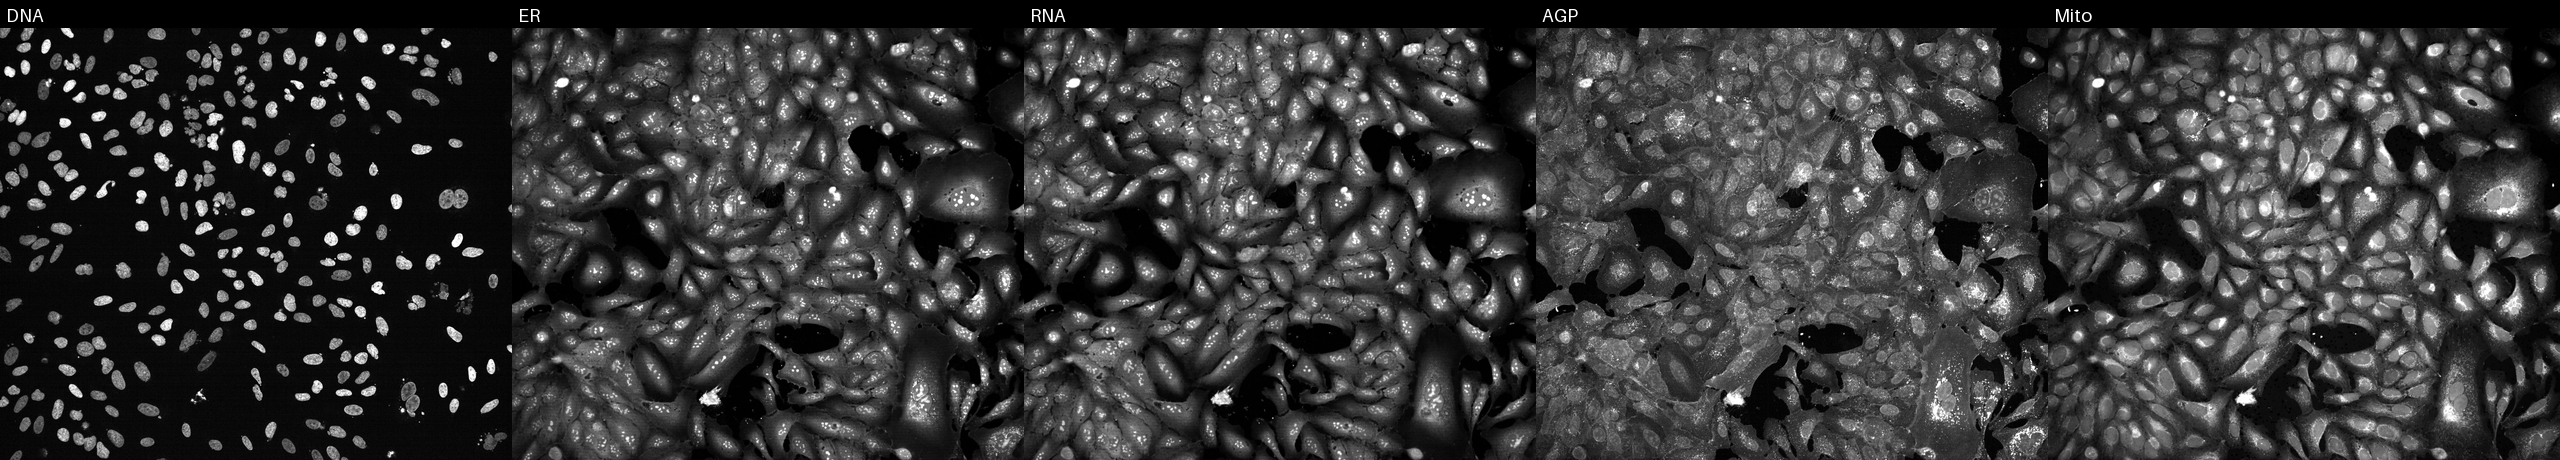
High-content fluorescence microscopy (Cell Painting). Cell line: U2OS. Perturbation: with SLFN12 knocked out by CRISPR (JUMP id JCP2022_806614). Panels show, left to right, Hoechst 33342, concanavalin A, SYTO 14, phalloidin and WGA, MitoTracker.